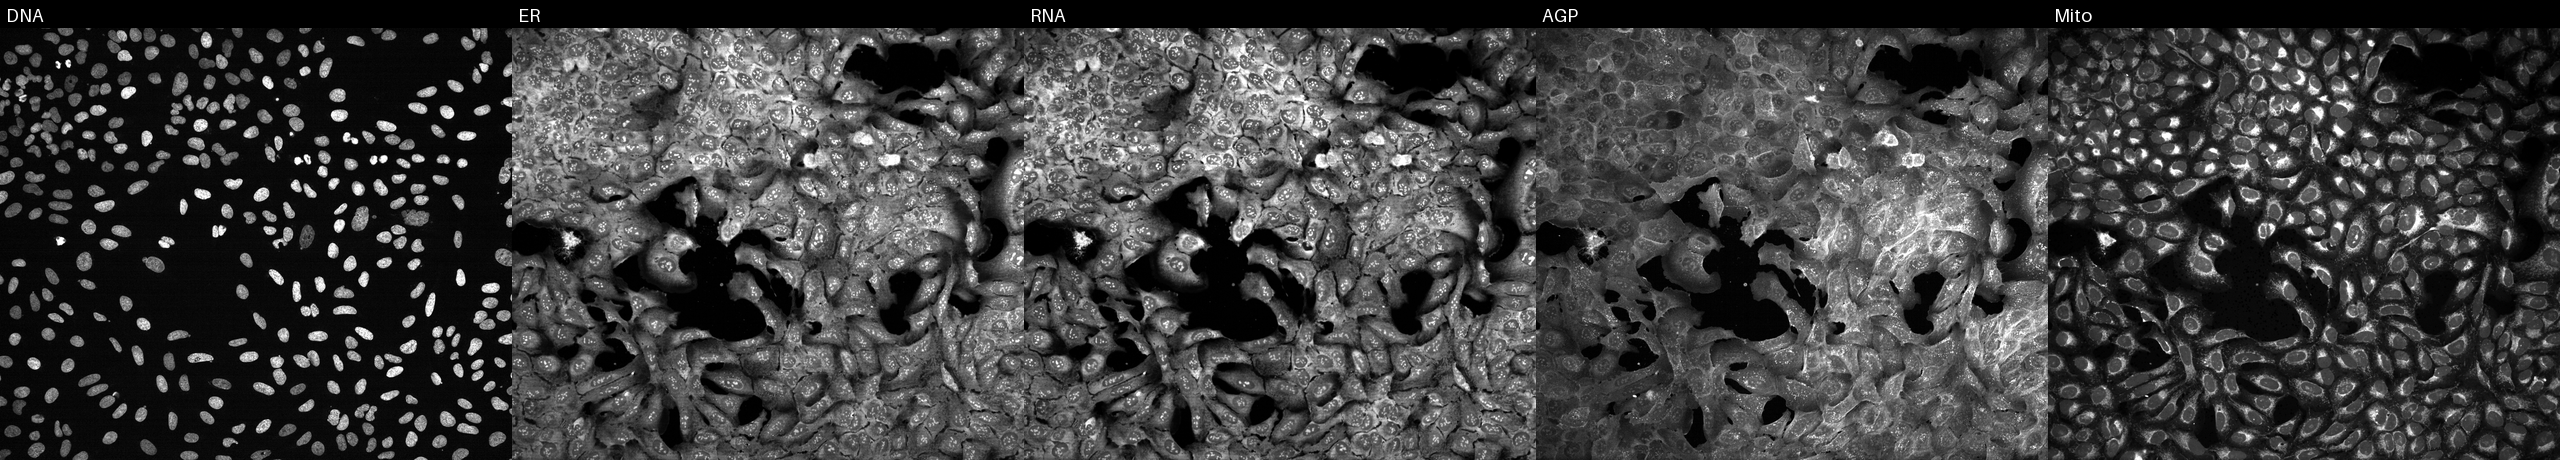
The five panels, left to right, show DNA (nuclei); ER (endoplasmic reticulum); RNA (nucleoli and cytoplasmic RNA); AGP (actin cytoskeleton, Golgi, and plasma membrane); Mito (mitochondria). U2OS osteosarcoma cells following CRISPR knockout of CPA6 (JUMP id JCP2022_801469). Cell Painting assay, JUMP-CP dataset. Source 13, plate CP-CC9-R6-19, well L09.